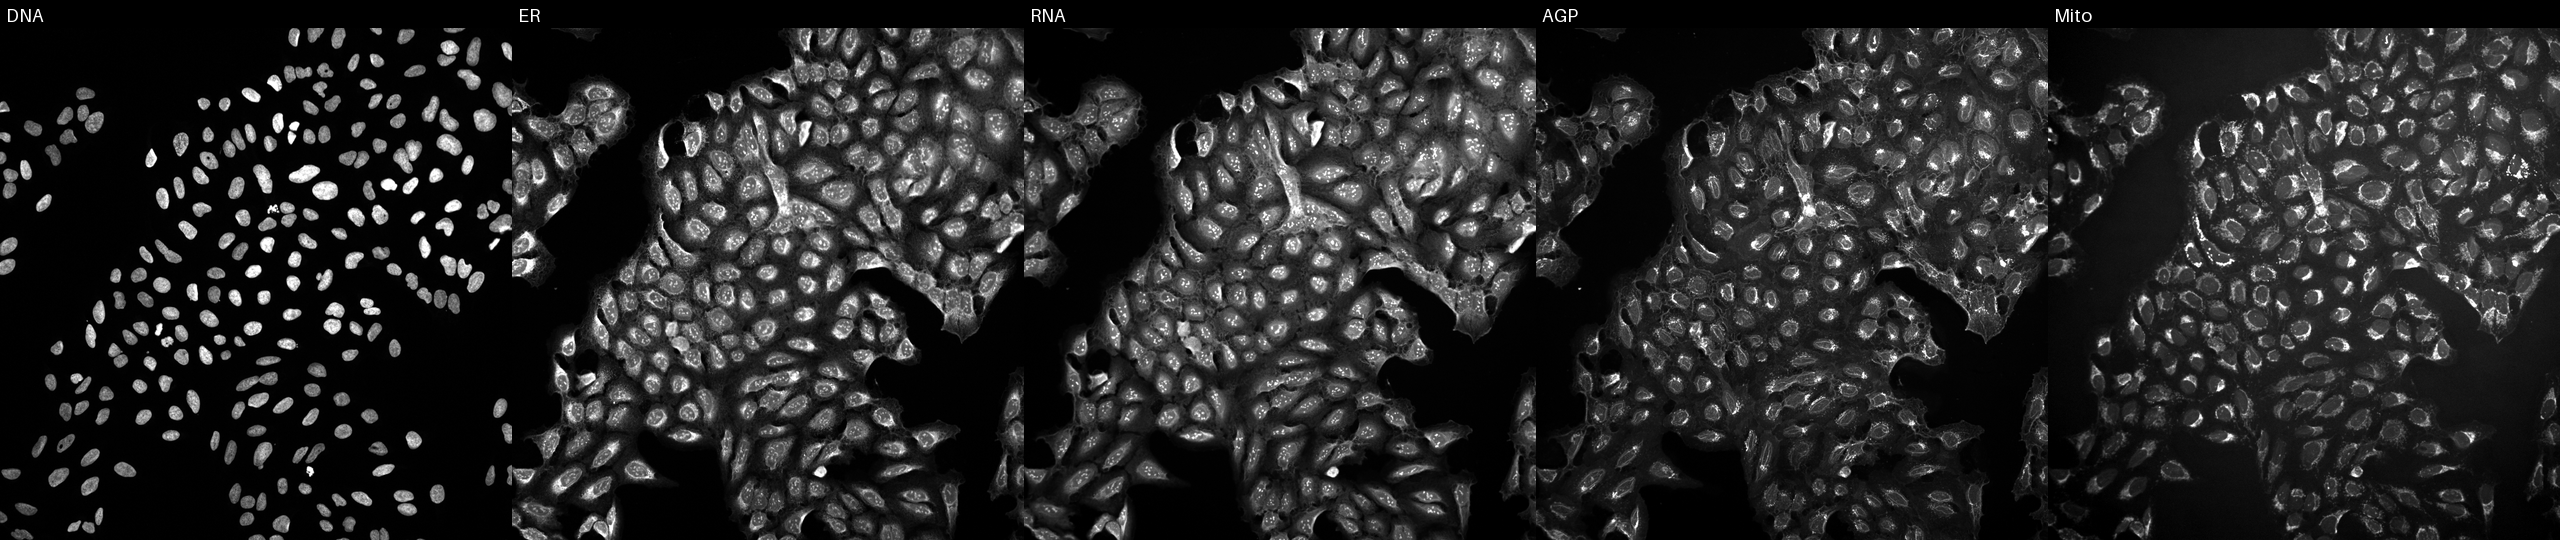
U2OS cells, Cell Painting assay, exposed to a small-molecule compound (InChIKey SVMHYHIZWOJKDL-UHFFFAOYSA-N) (JUMP id JCP2022_085892). The five panels, left to right, show DNA (nuclei); ER (endoplasmic reticulum); RNA (nucleoli and cytoplasmic RNA); AGP (actin cytoskeleton, Golgi, and plasma membrane); Mito (mitochondria). Each panel is percentile-stretched 16-bit fluorescence. Source 10, plate Dest210803-153958, well P12.